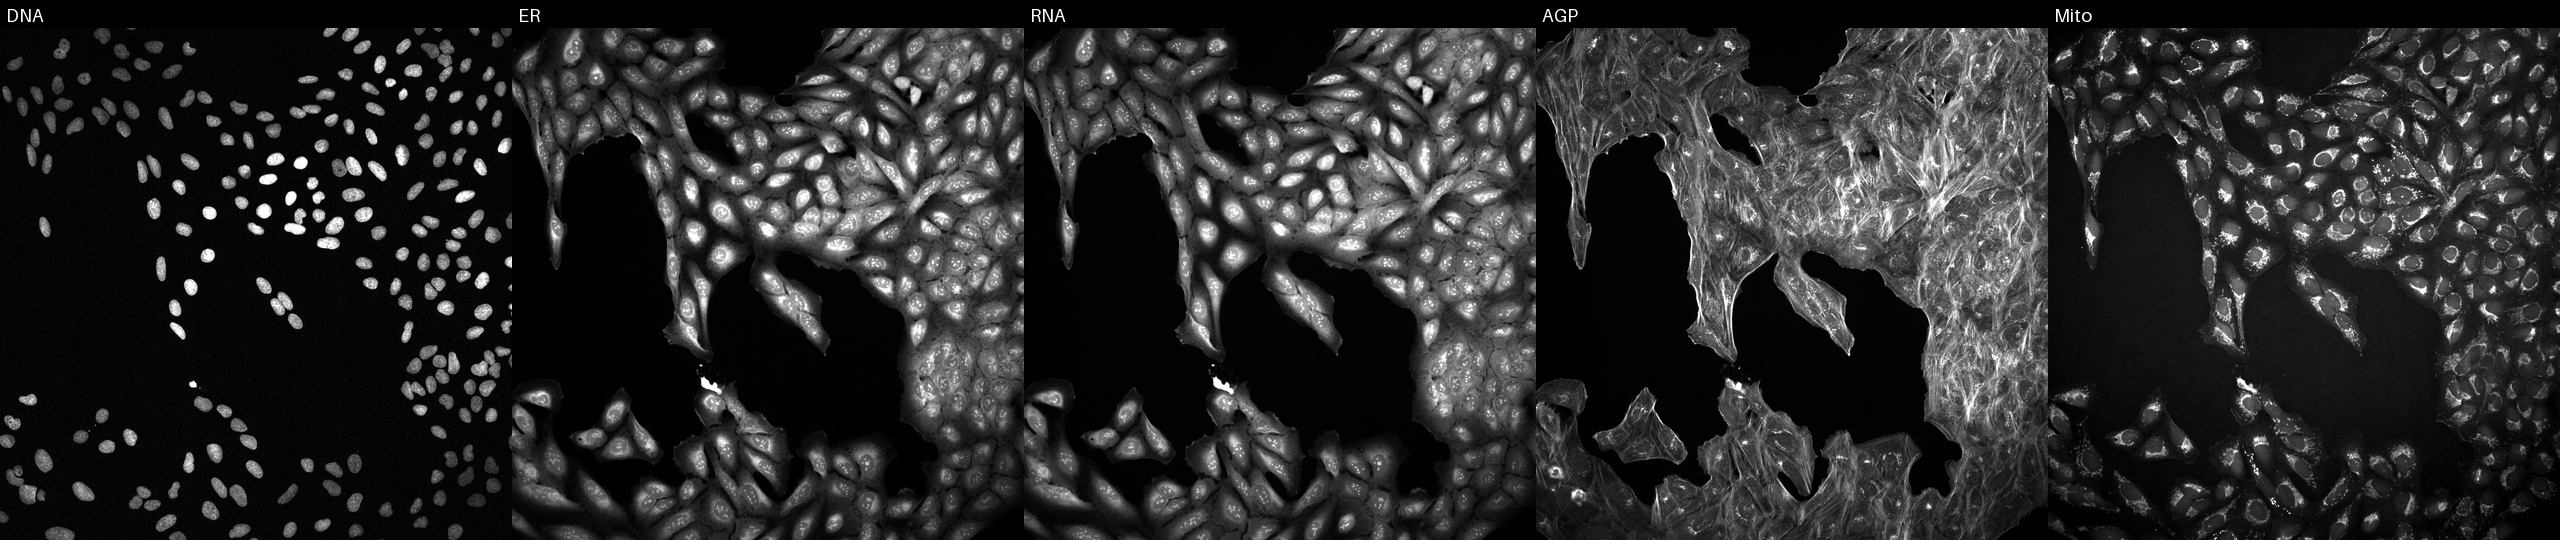
The five panels, left to right, show DNA (nuclei); ER (endoplasmic reticulum); RNA (nucleoli and cytoplasmic RNA); AGP (actin cytoskeleton, Golgi, and plasma membrane); Mito (mitochondria). U2OS osteosarcoma cells exposed to the positive-control compound quinidine (JUMP id JCP2022_050797). Cell Painting assay, JUMP-CP dataset.